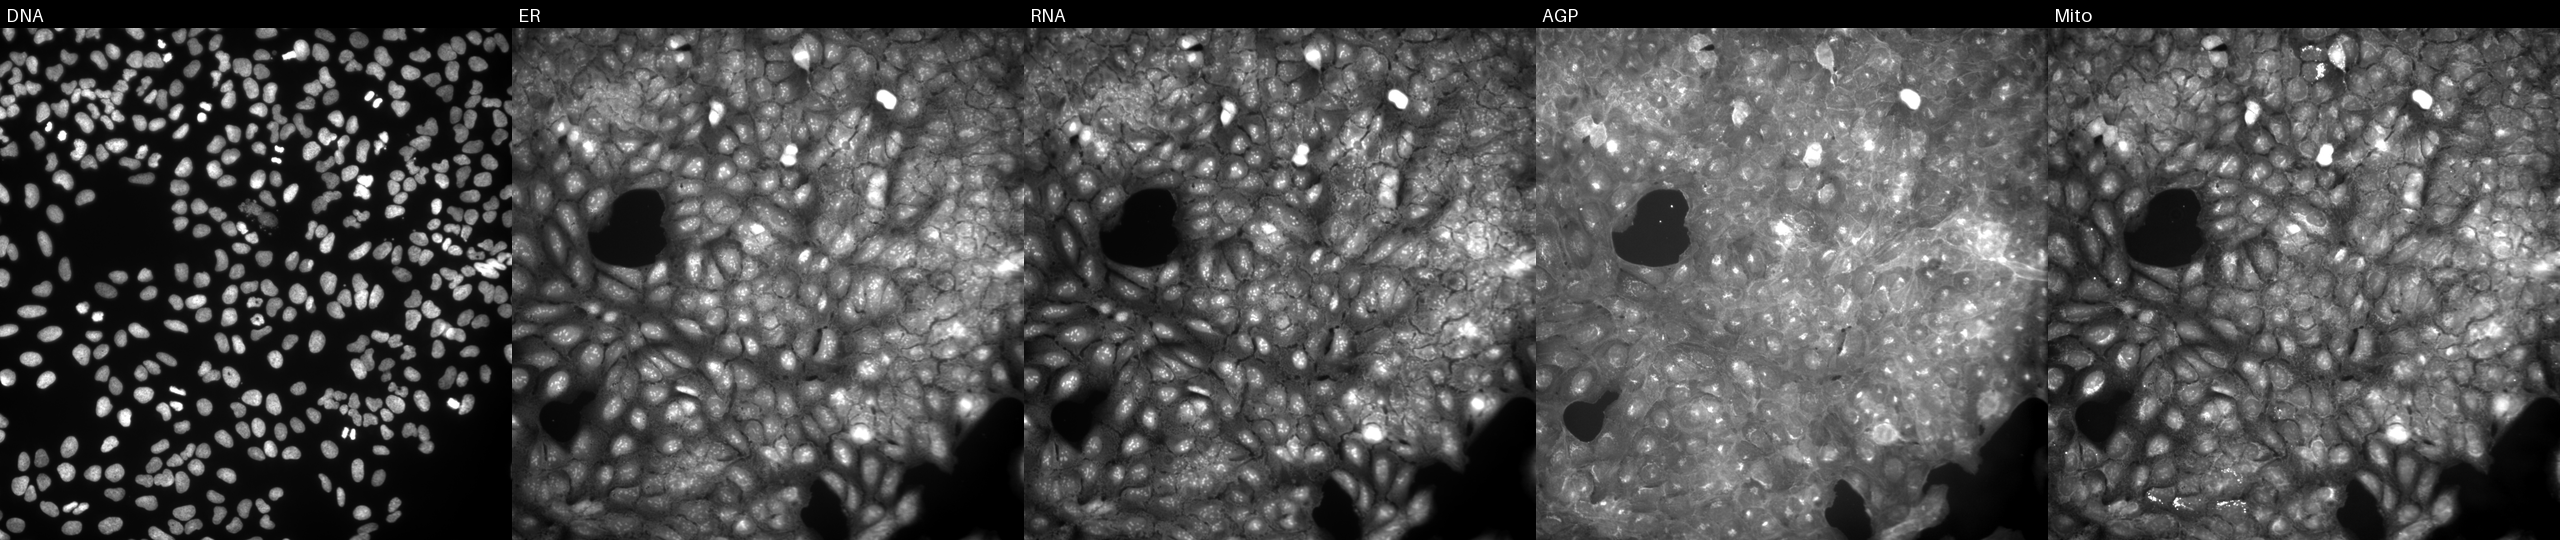
The five panels, left to right, show DNA, ER, RNA, AGP, and Mito. U2OS osteosarcoma cells exposed to a small-molecule compound (InChIKey XETMMFGTFSSYLZ-UHFFFAOYSA-N) [SMILES: Cc1cc(C)[nH]c(=NC(=O)c2ccc(Br)cc2)n1]. Cell Painting assay, JUMP-CP dataset.